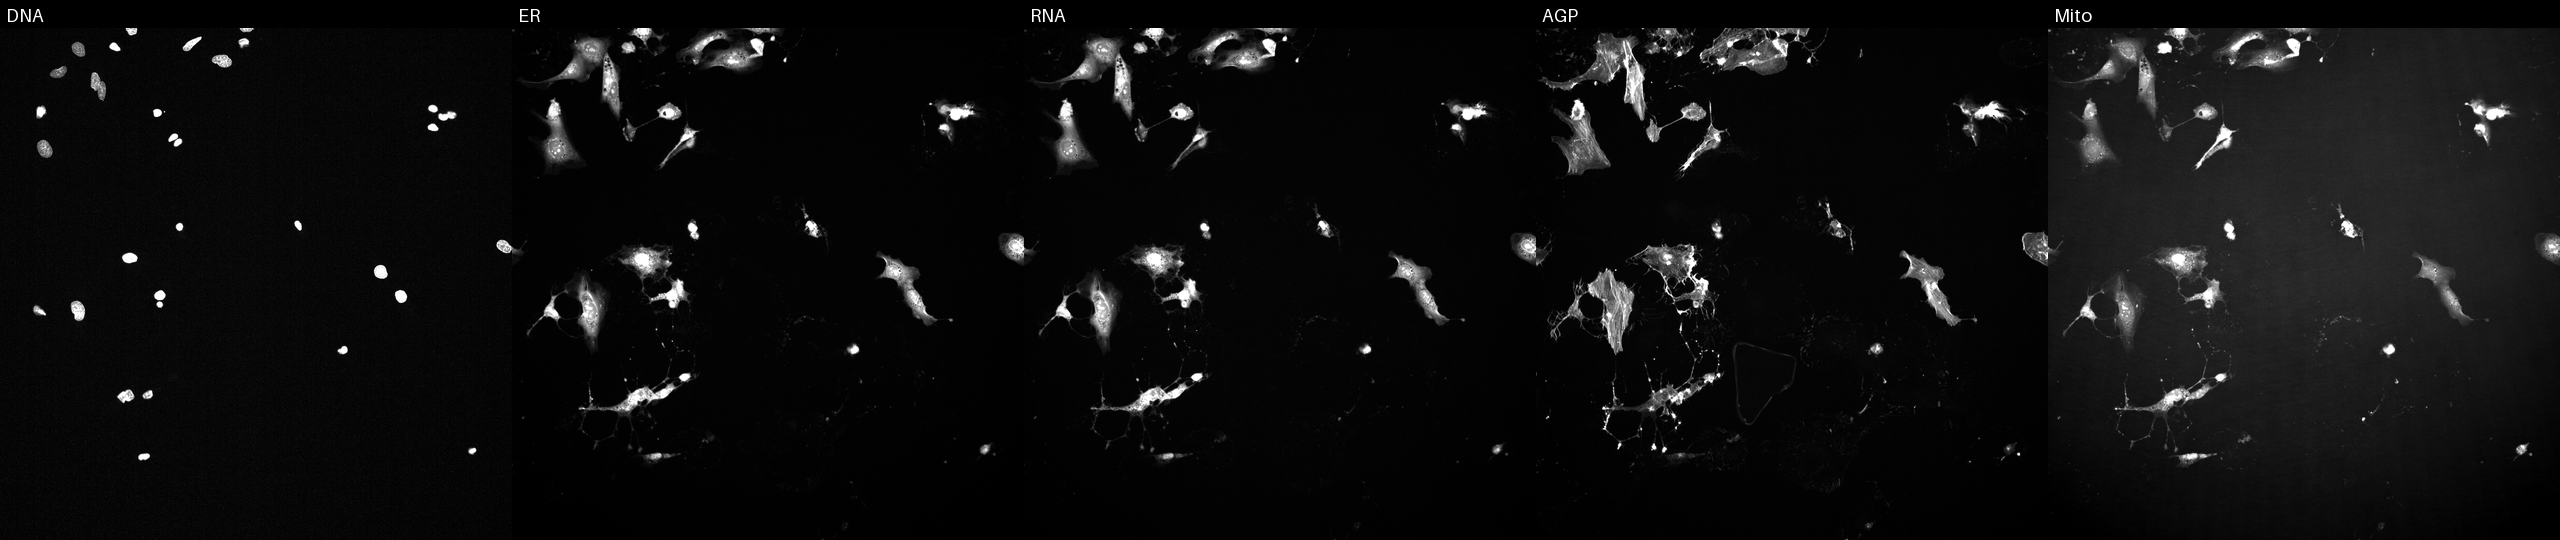
This image strip shows the five Cell Painting channels for a single field of U2OS cells treated with a small-molecule compound [SMILES: CC1(C)C(=O)N=C2c3ccccc3C(=O)C(=O)C21]. Channels (left→right): Hoechst 33342, concanavalin A, SYTO 14, phalloidin and WGA, MitoTracker. Source 2, plate 1053597936, well O05.